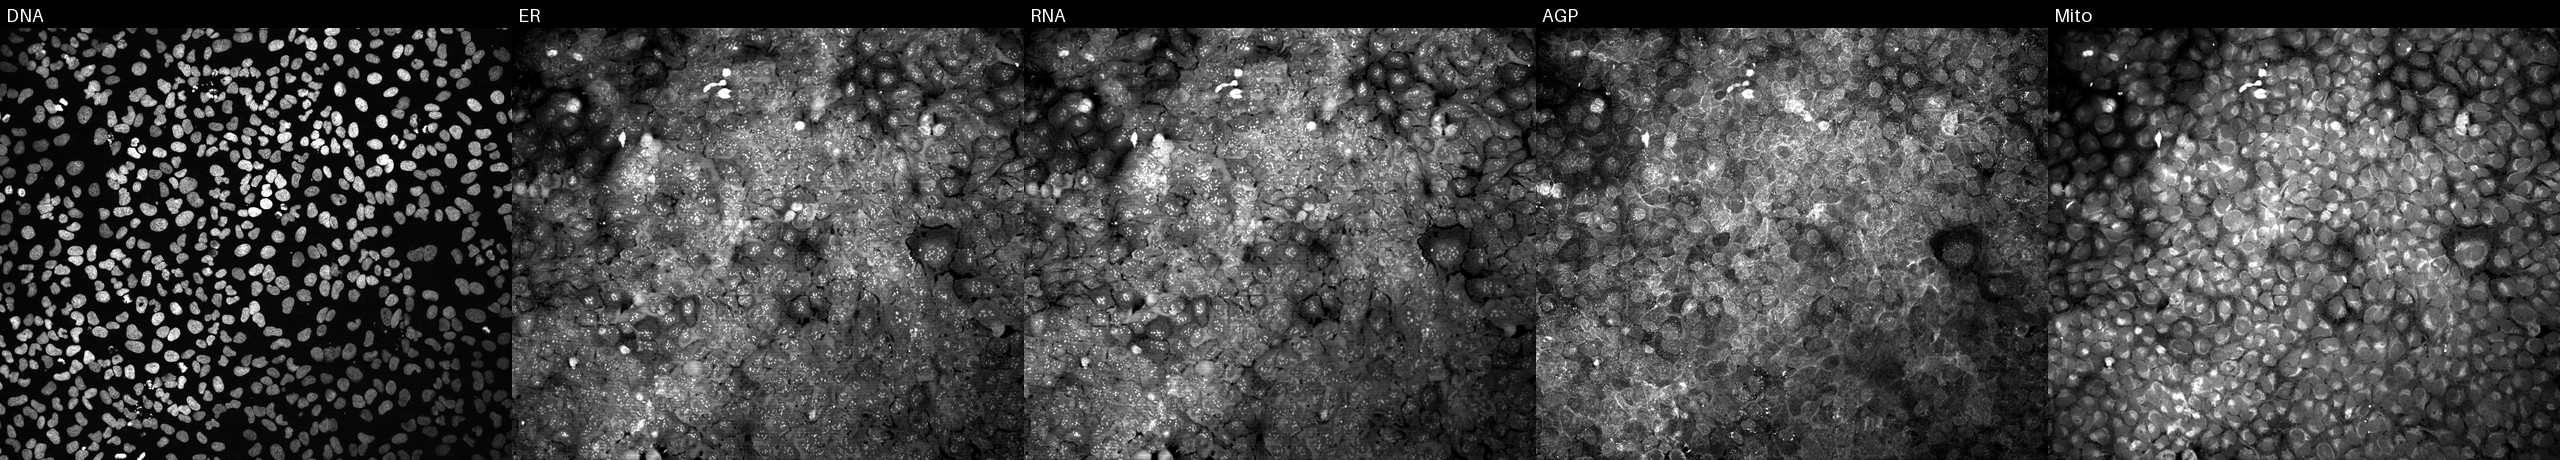
U2OS cells, Cell Painting assay, exposed to DMSO alone as a negative control (JUMP id JCP2022_033924). From left to right: Hoechst 33342, concanavalin A, SYTO 14, phalloidin and WGA, MitoTracker. Each panel is percentile-stretched 16-bit fluorescence.